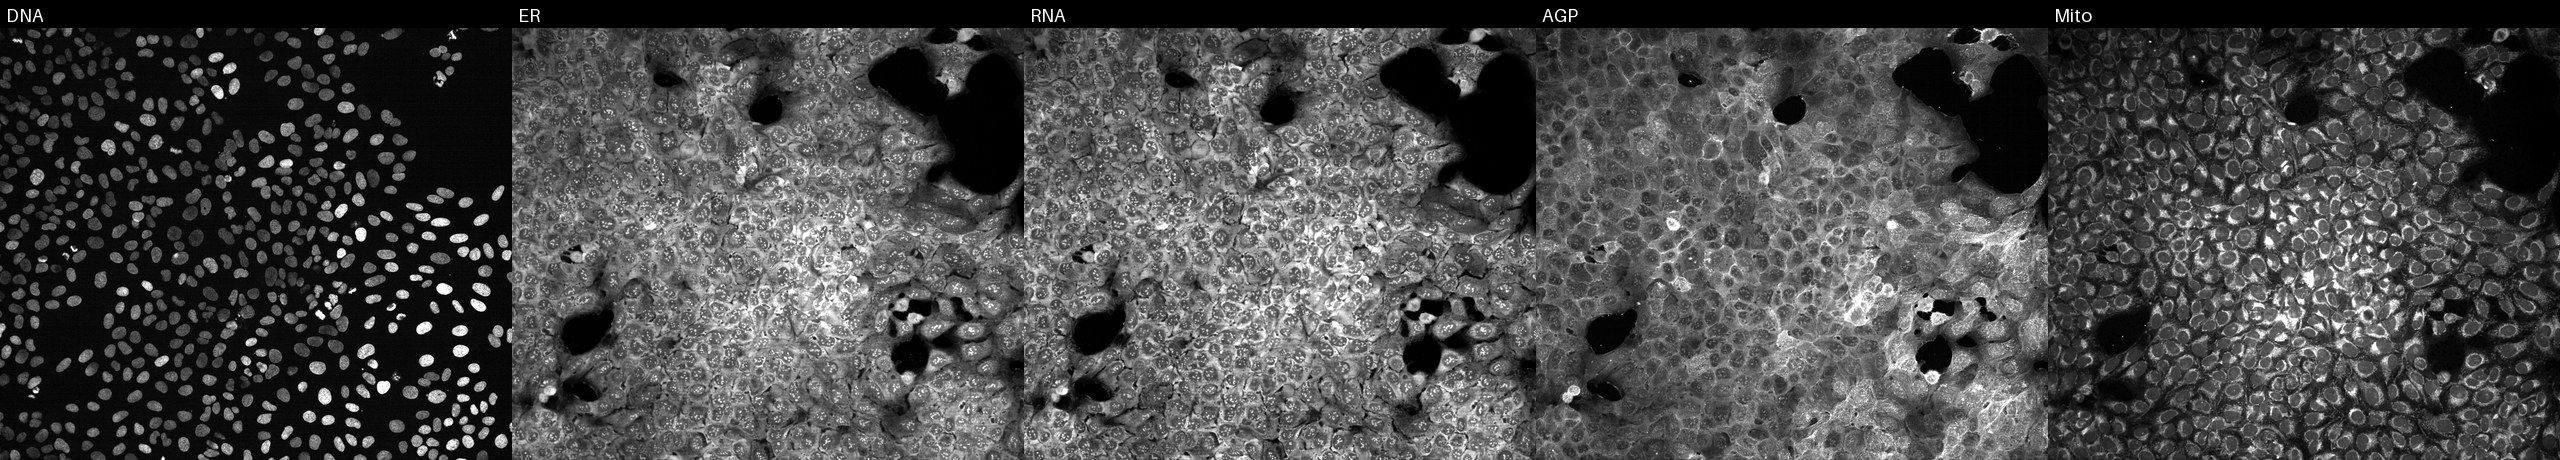
Five-channel Cell Painting image of U2OS cells exposed to the positive-control compound LY2109761. From left to right: DNA (nuclei); ER (endoplasmic reticulum); RNA (nucleoli and cytoplasmic RNA); AGP (actin cytoskeleton, Golgi, and plasma membrane); Mito (mitochondria). Source 13, plate CP-CC9-R4-03, well E01.